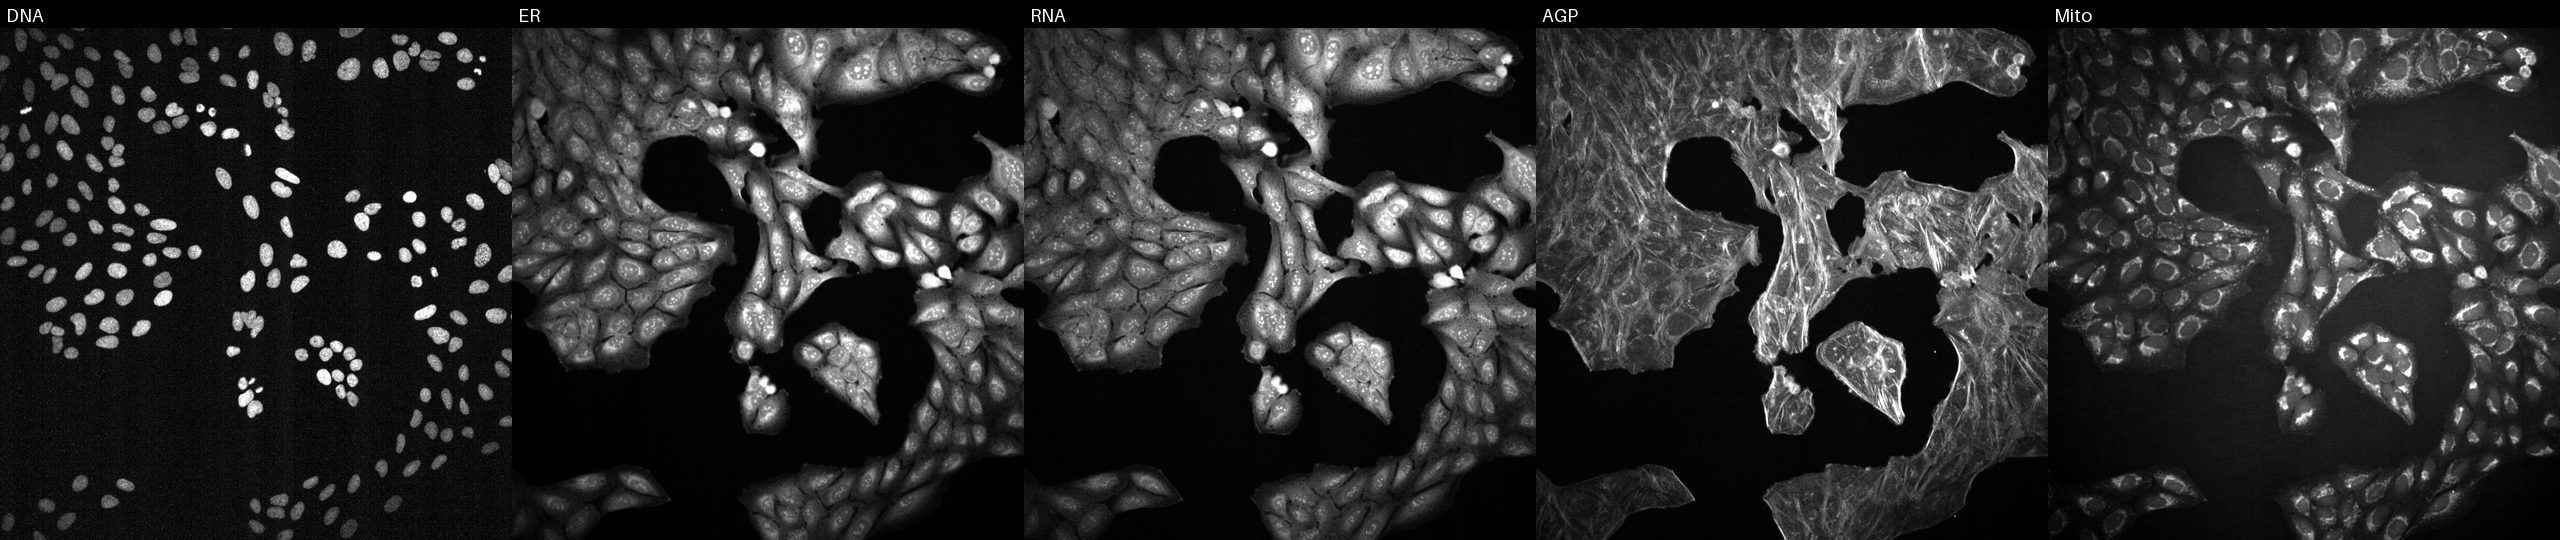
JUMP Cell Painting — TARGET2 plate. U2OS cells exposed to a small-molecule compound (JUMP id JCP2022_060311). Panels show, left to right, DNA (nuclei); ER (endoplasmic reticulum); RNA (nucleoli and cytoplasmic RNA); AGP (actin cytoskeleton, Golgi, and plasma membrane); Mito (mitochondria). Source 2, plate 1053599503, well P10.